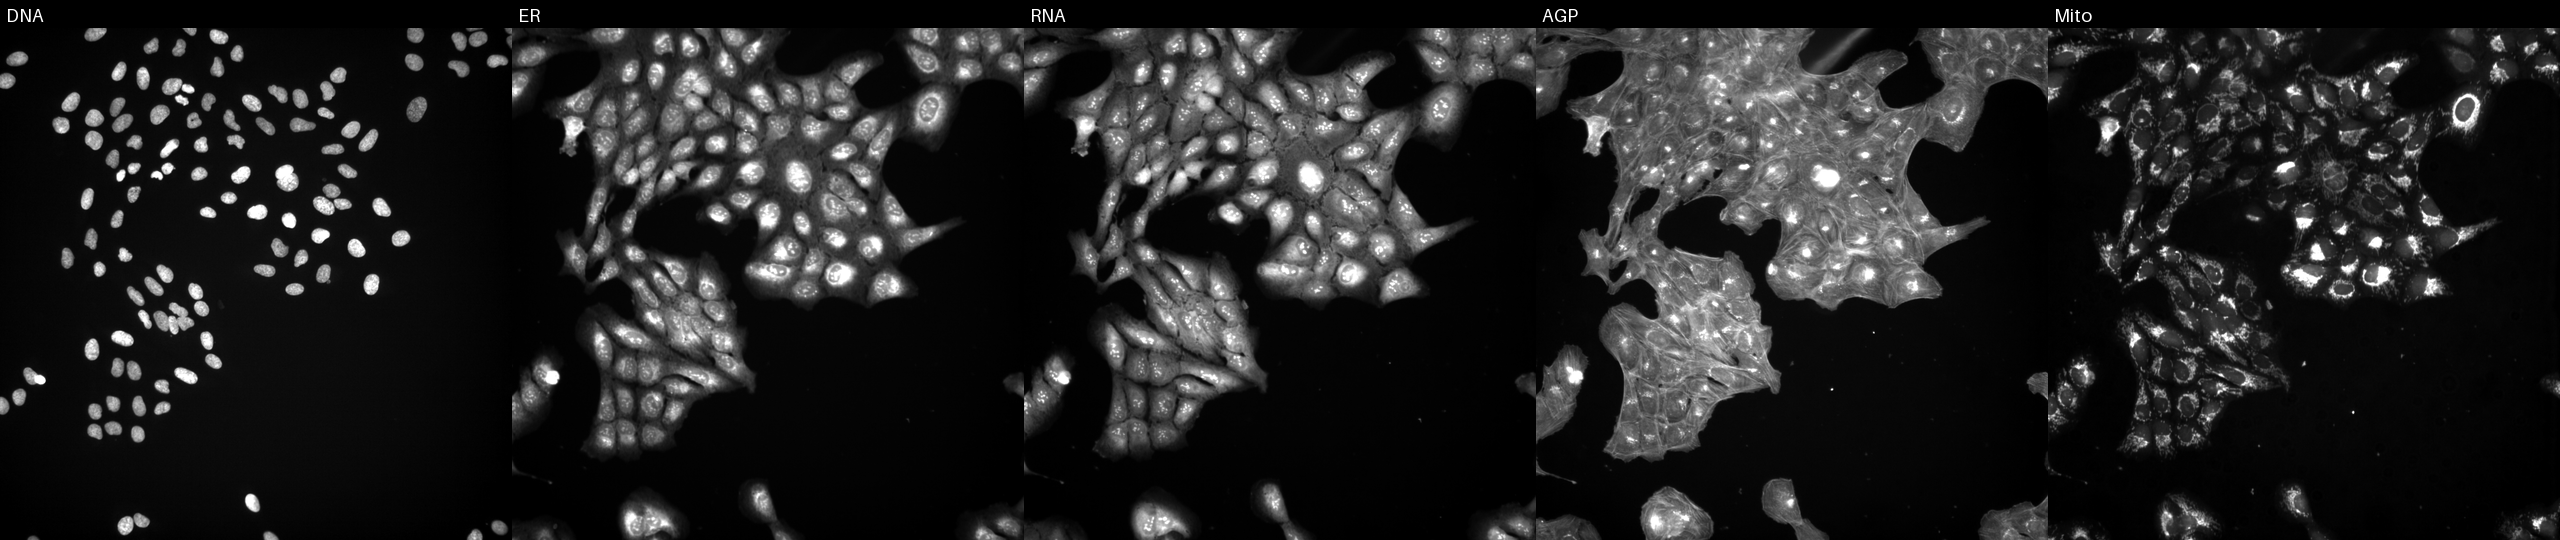
High-content fluorescence microscopy (Cell Painting). Cell line: U2OS. Perturbation: perturbed with a small-molecule compound [SMILES: C=c1[nH]c(=Cc2c(O)[nH]c3ccccc23)c(C)c1CCC(=O)O] (JUMP id JCP2022_026475). Channels (left→right): Hoechst 33342, concanavalin A, SYTO 14, phalloidin and WGA, MitoTracker.